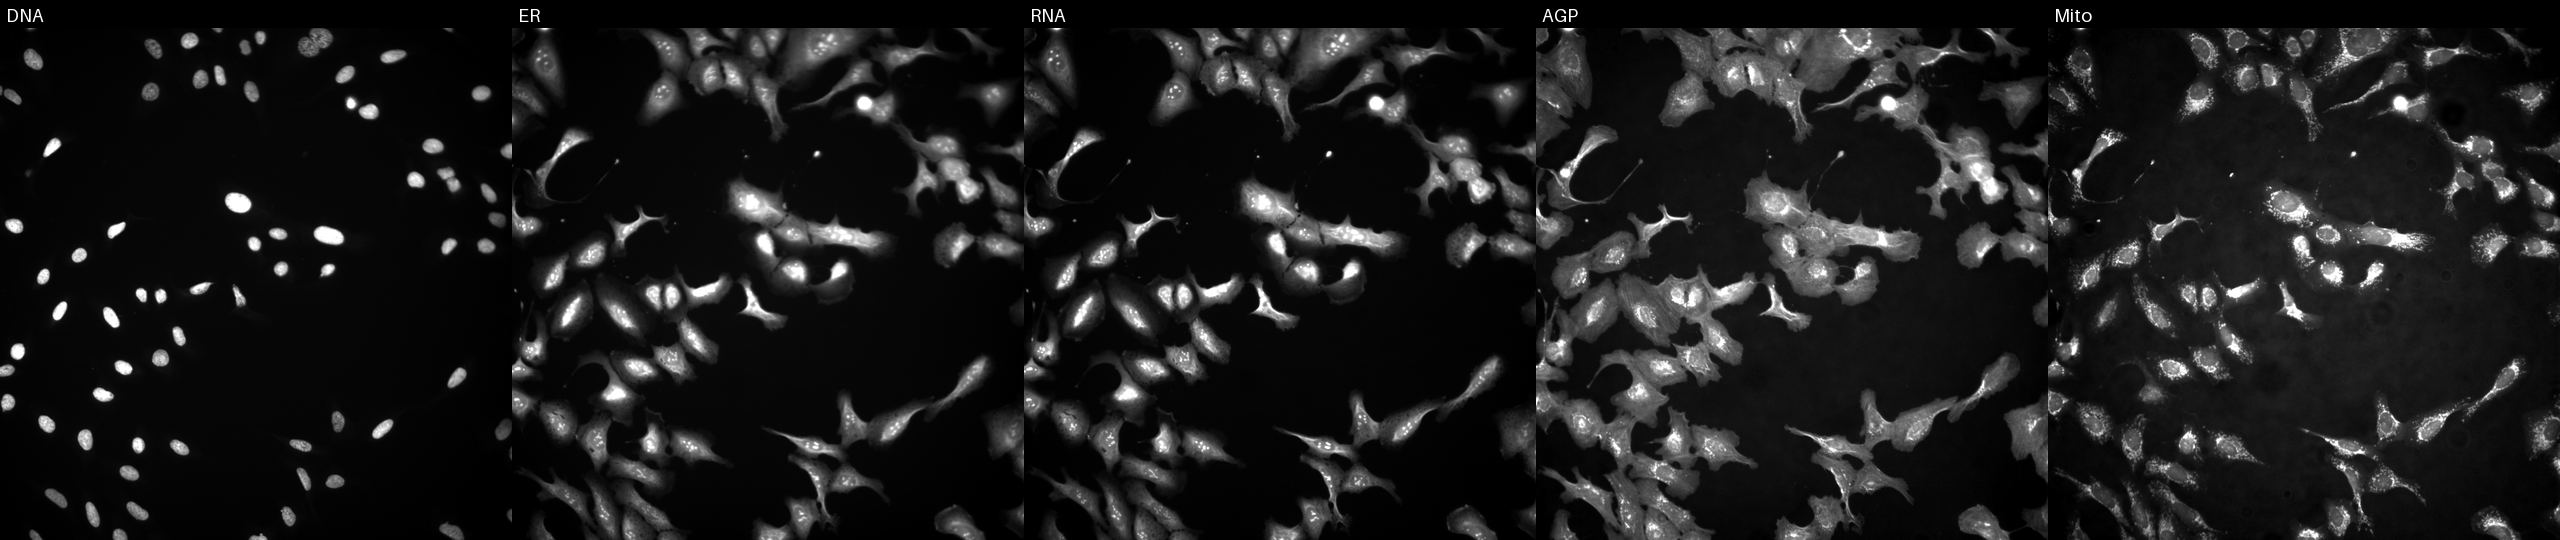
Five-channel Cell Painting image of U2OS cells with RYBP overexpressed (ORF). Channels (left→right): DNA, ER, RNA, AGP, and Mito. Source 4, plate BR00117035, well D22.